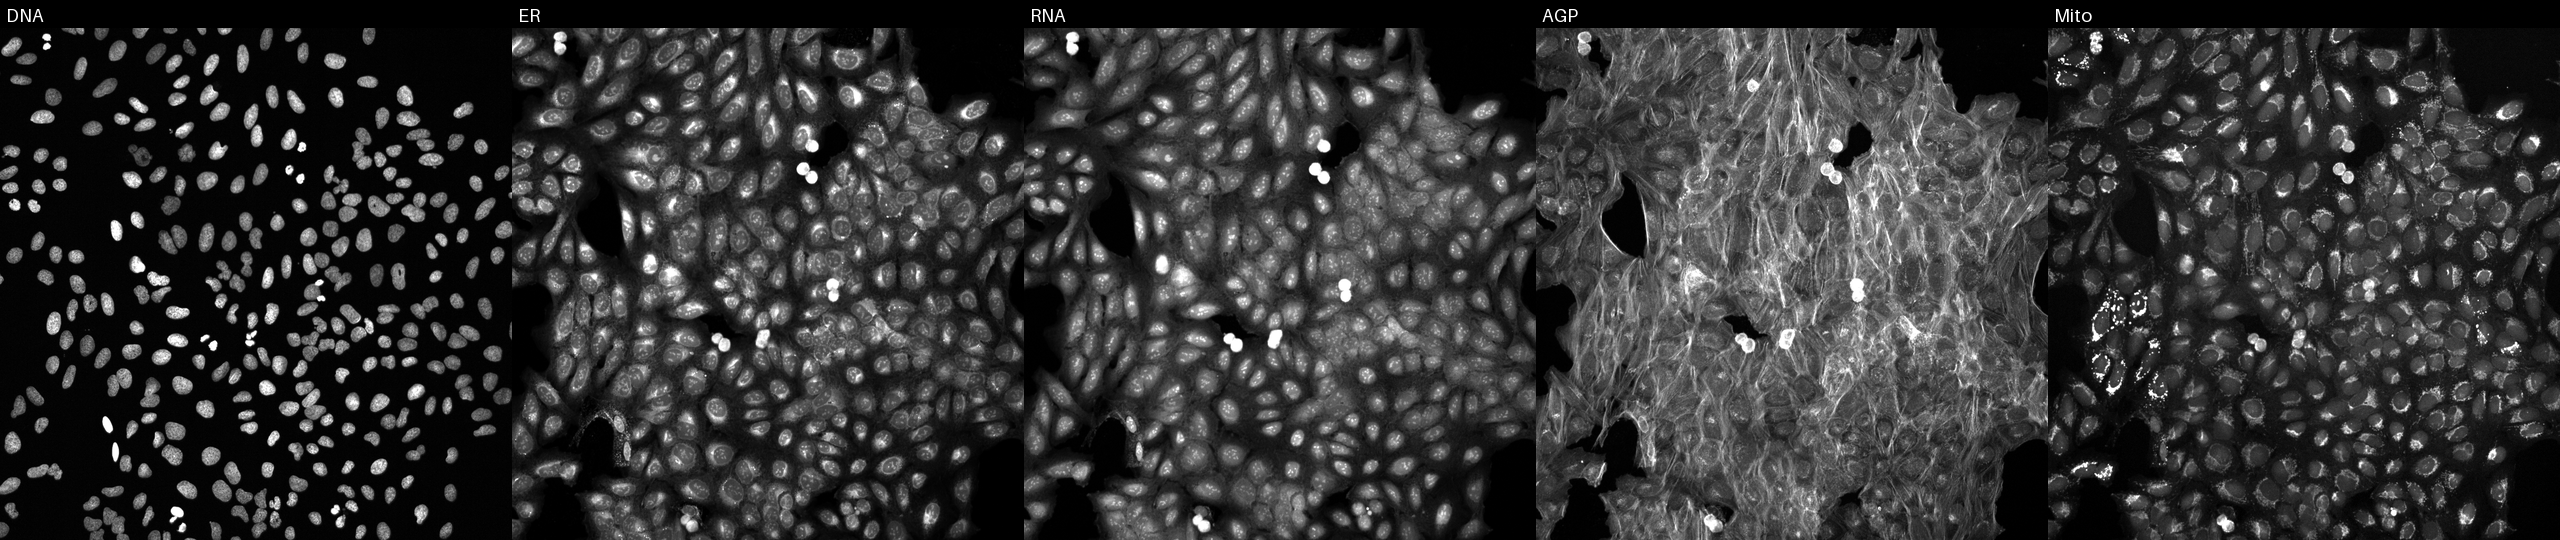
Panels show, left to right, DNA (nuclei); ER (endoplasmic reticulum); RNA (nucleoli and cytoplasmic RNA); AGP (actin cytoskeleton, Golgi, and plasma membrane); Mito (mitochondria). U2OS osteosarcoma cells exposed to a small-molecule compound (InChIKey LPEPZBJOKDYZAD-UHFFFAOYSA-N). Cell Painting assay, JUMP-CP dataset.